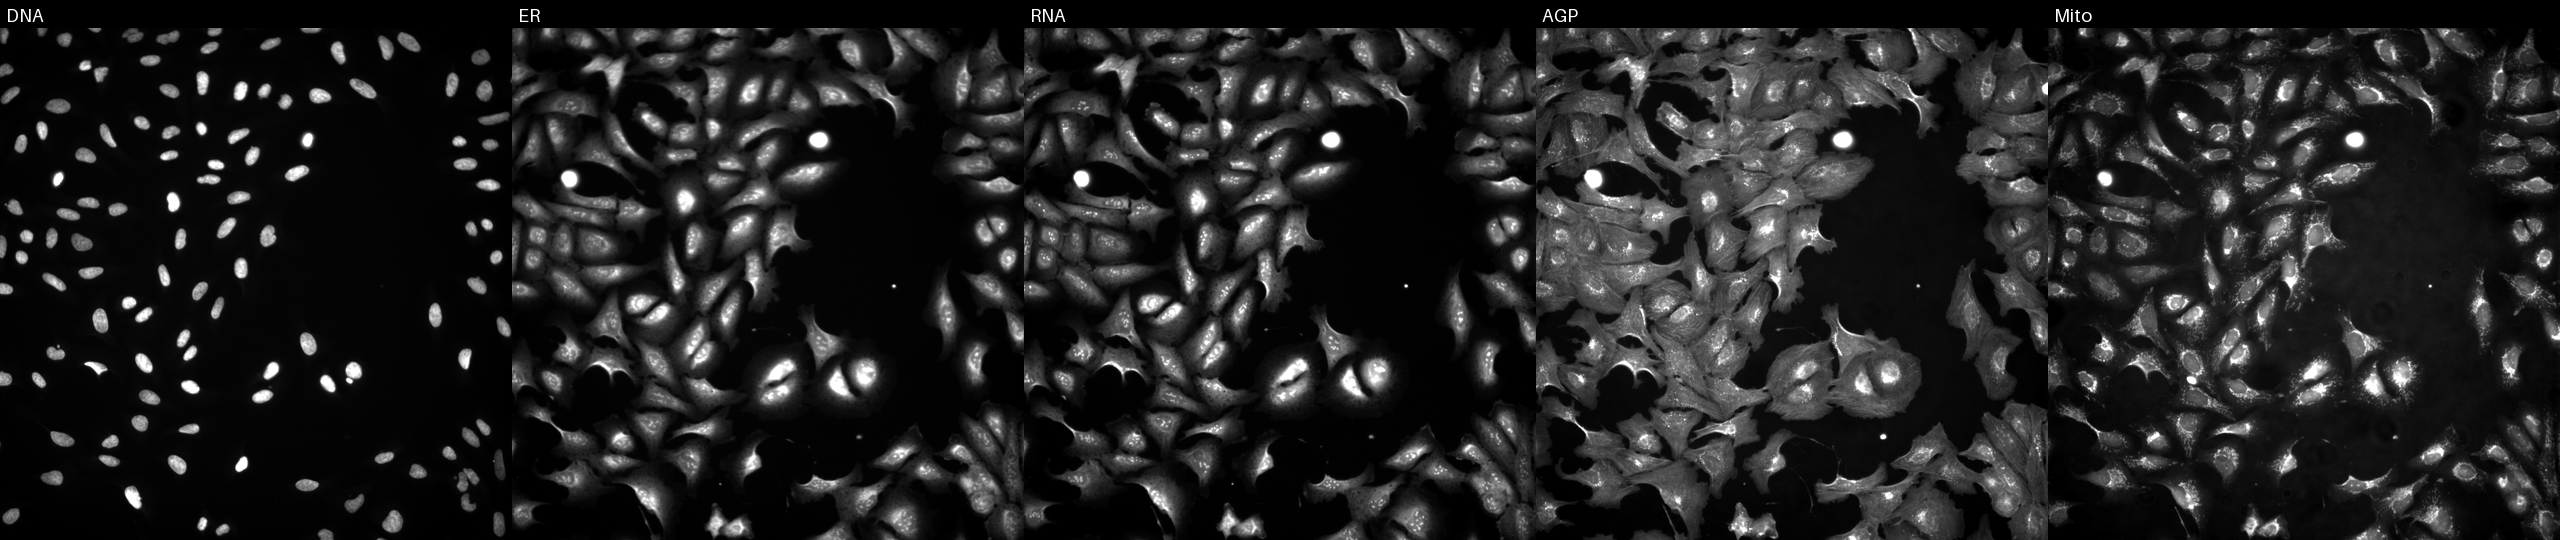
This image strip shows the five Cell Painting channels for a single field of U2OS cells with NTRK2 overexpressed (ORF). Channels (left→right): DNA (nuclei); ER (endoplasmic reticulum); RNA (nucleoli and cytoplasmic RNA); AGP (actin cytoskeleton, Golgi, and plasma membrane); Mito (mitochondria). Source 4, plate BR00123945, well B09.